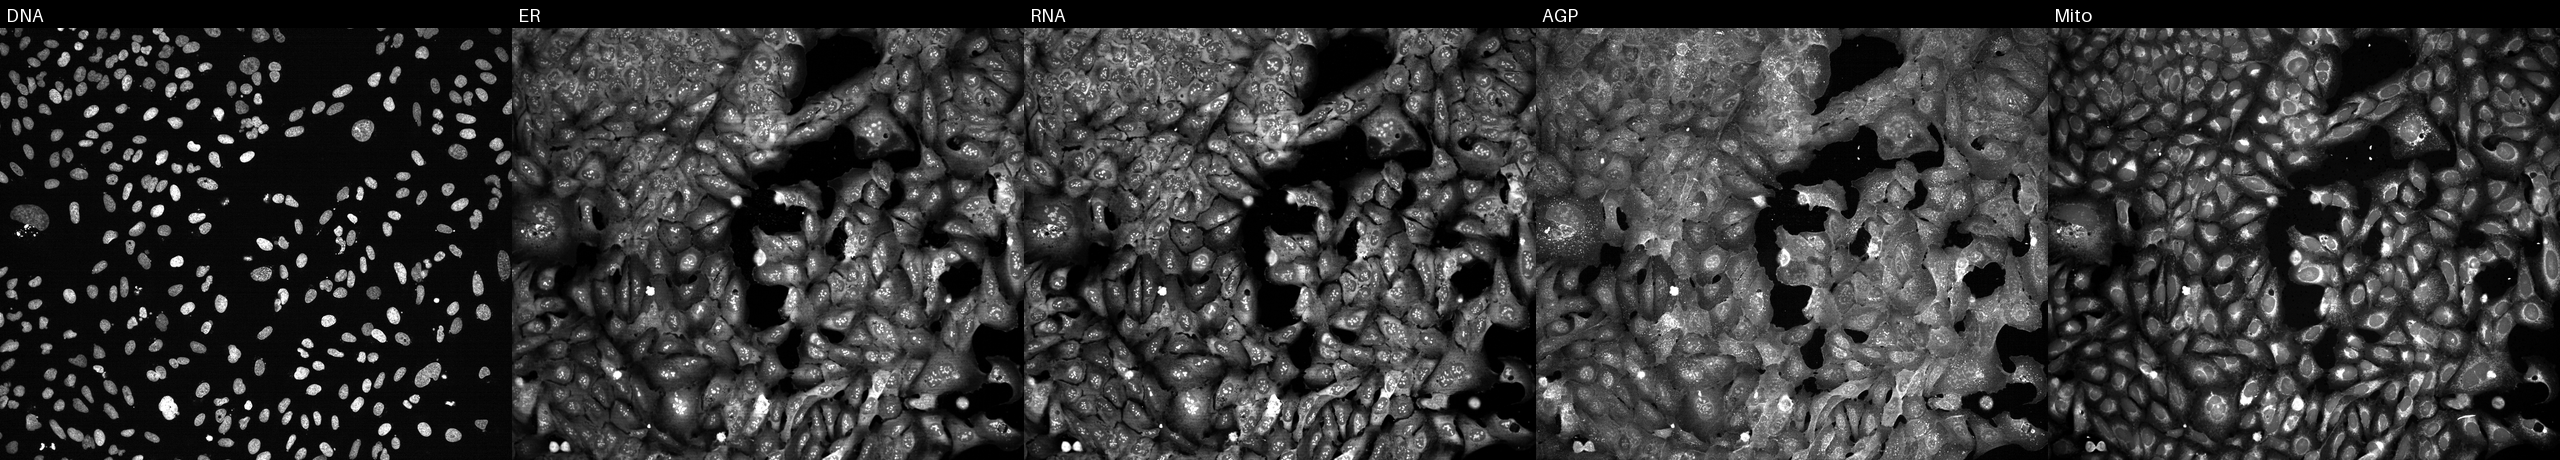
JUMP Cell Painting — CRISPR plate. U2OS cells CRISPR-edited to disrupt GNPNAT1. The five panels, left to right, show DNA (nuclei); ER (endoplasmic reticulum); RNA (nucleoli and cytoplasmic RNA); AGP (actin cytoskeleton, Golgi, and plasma membrane); Mito (mitochondria).